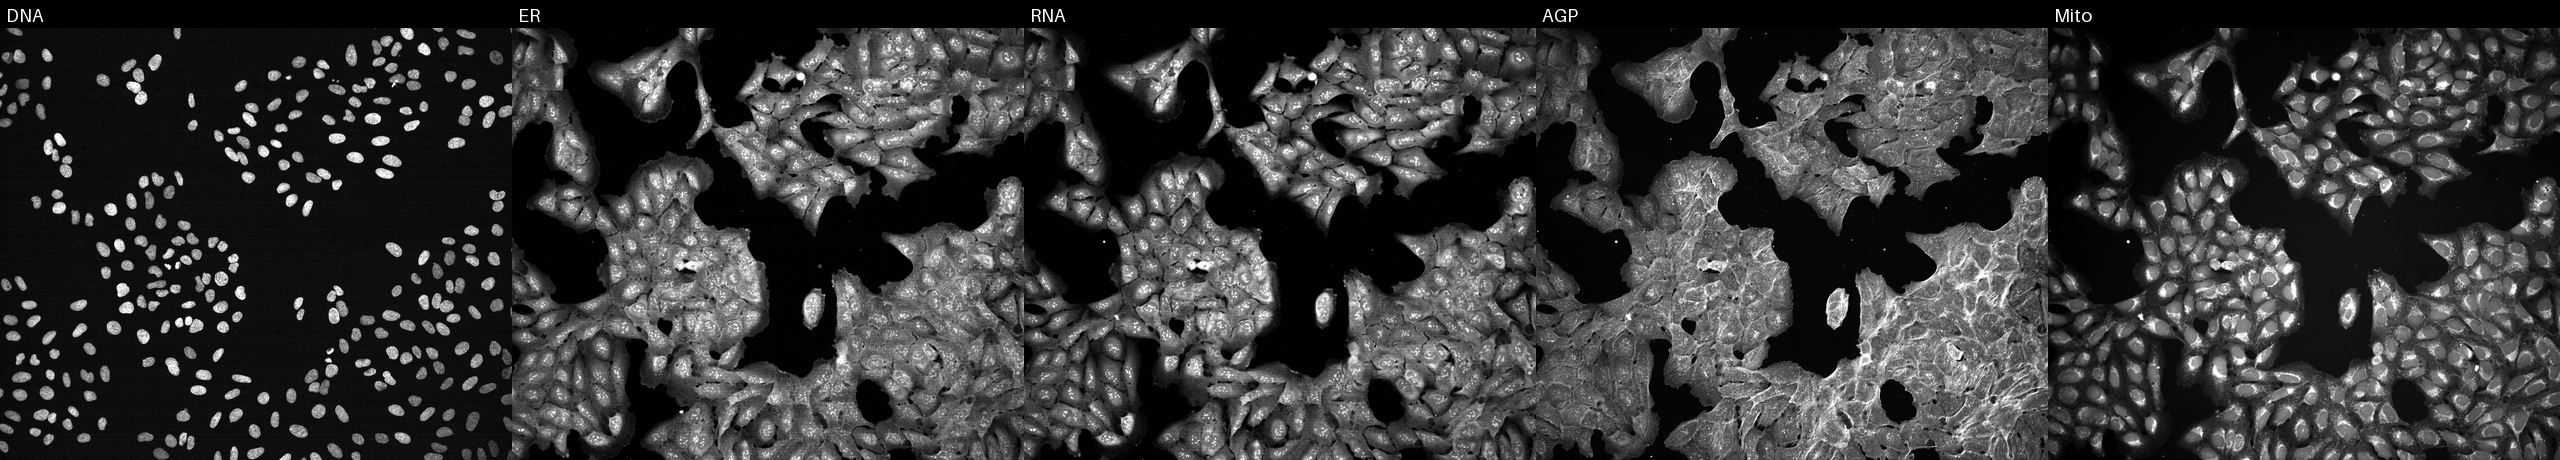
U2OS cells, Cell Painting assay, perturbed with a small-molecule compound (InChIKey WRLVHADVOGFZOZ-UHFFFAOYSA-N) (JUMP id JCP2022_100688). Channels (left→right): DNA (nuclei); ER (endoplasmic reticulum); RNA (nucleoli and cytoplasmic RNA); AGP (actin cytoskeleton, Golgi, and plasma membrane); Mito (mitochondria). Each panel is percentile-stretched 16-bit fluorescence.